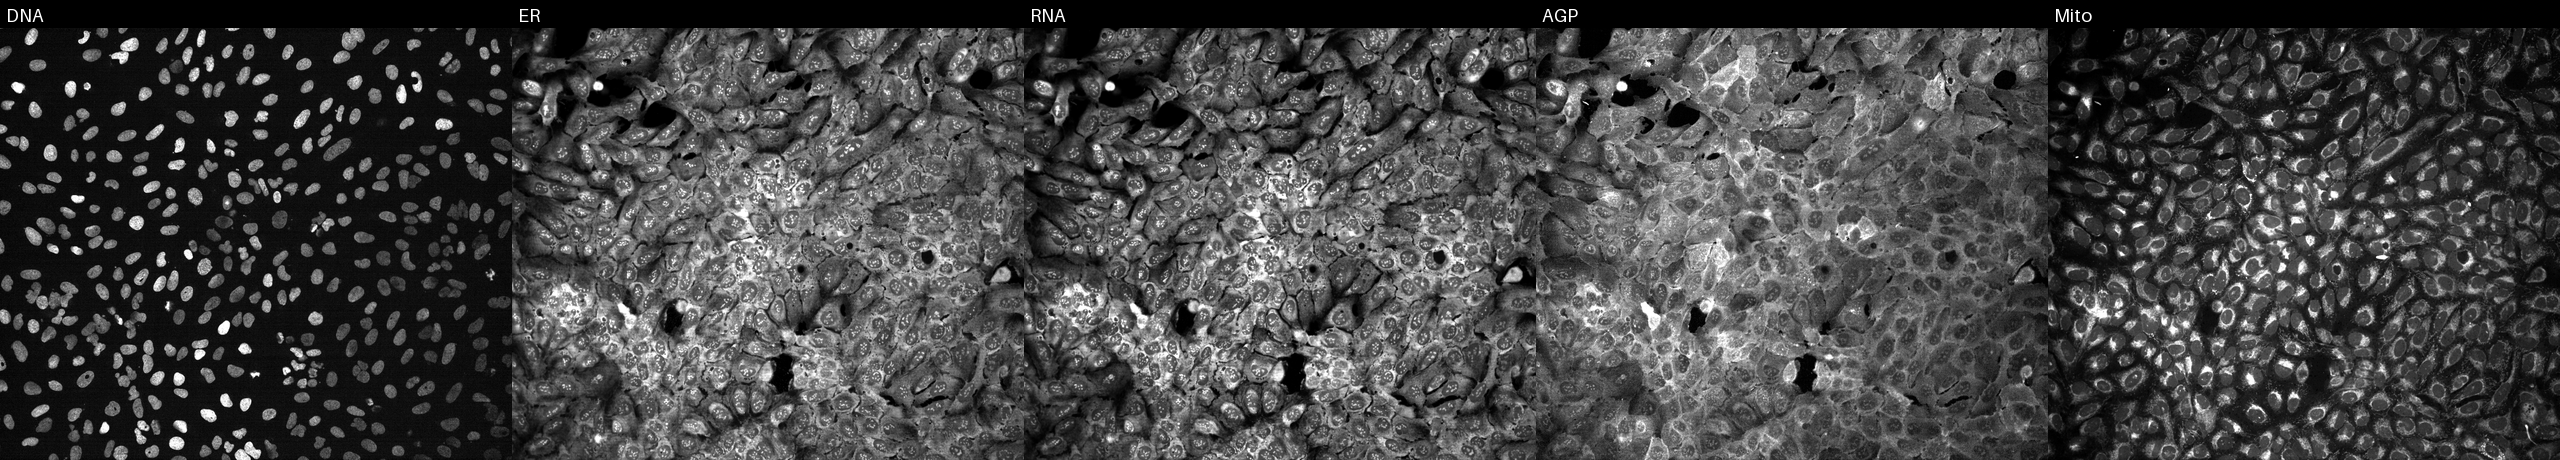
U2OS cells, Cell Painting assay, with SLC46A1 knocked out by CRISPR. From left to right: DNA, ER, RNA, AGP, and Mito. Each panel is percentile-stretched 16-bit fluorescence.